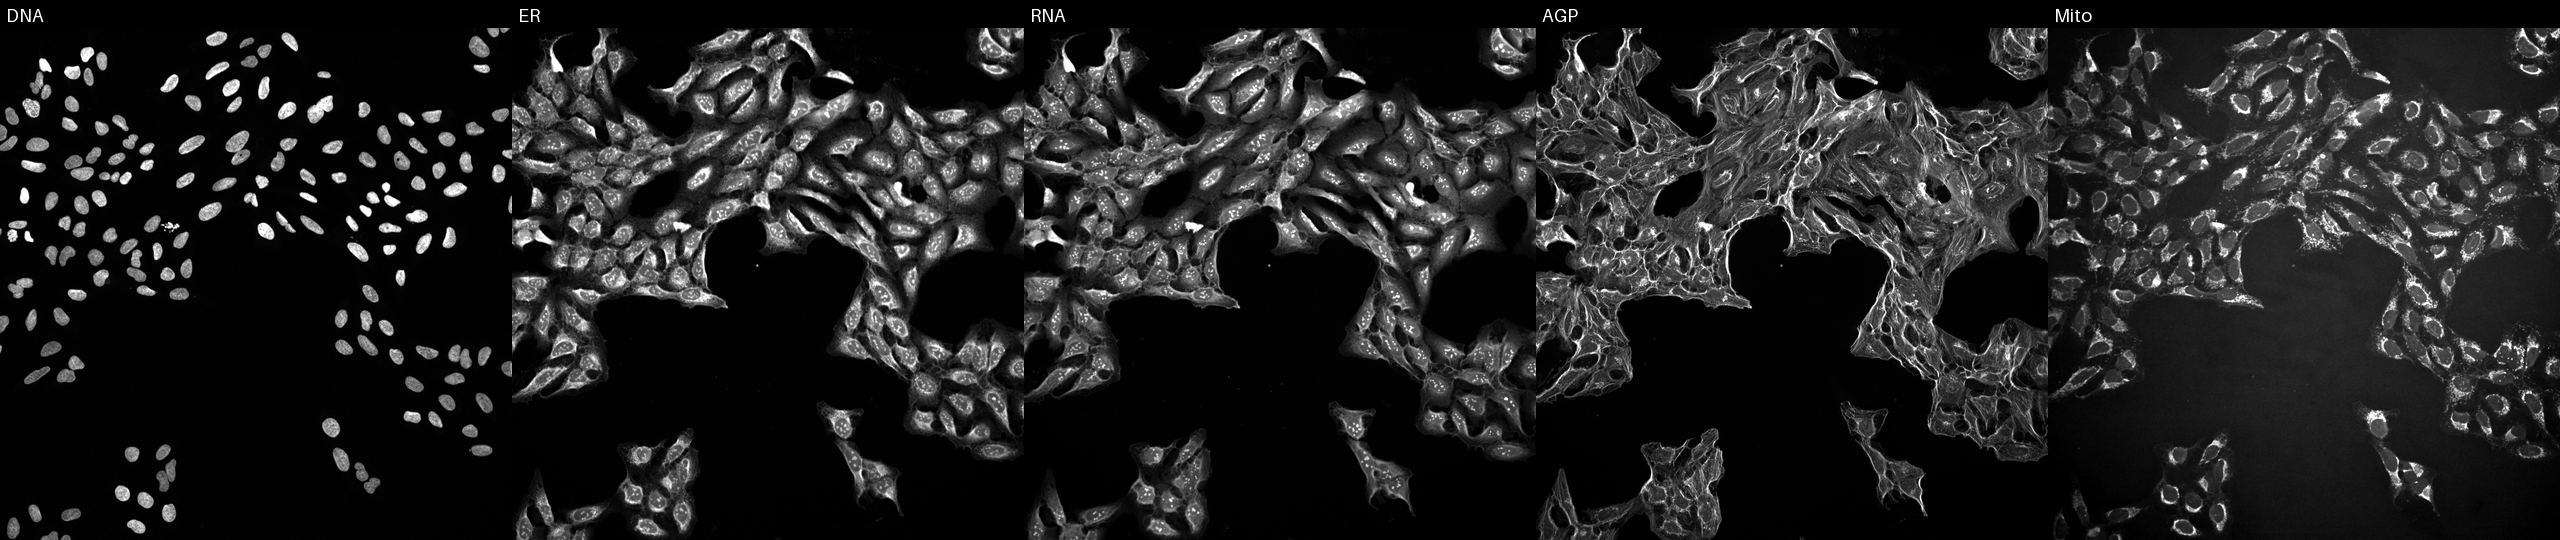
JUMP Cell Painting — TARGET2 plate. U2OS cells treated with a small-molecule compound [SMILES: N=c1nc(N2CCNCC2)c2c([nH]1)C1=C(CC2)OC2CCCCC12]. From left to right: DNA (nuclei); ER (endoplasmic reticulum); RNA (nucleoli and cytoplasmic RNA); AGP (actin cytoskeleton, Golgi, and plasma membrane); Mito (mitochondria). Source 10, plate Dest210727-153003, well A11.